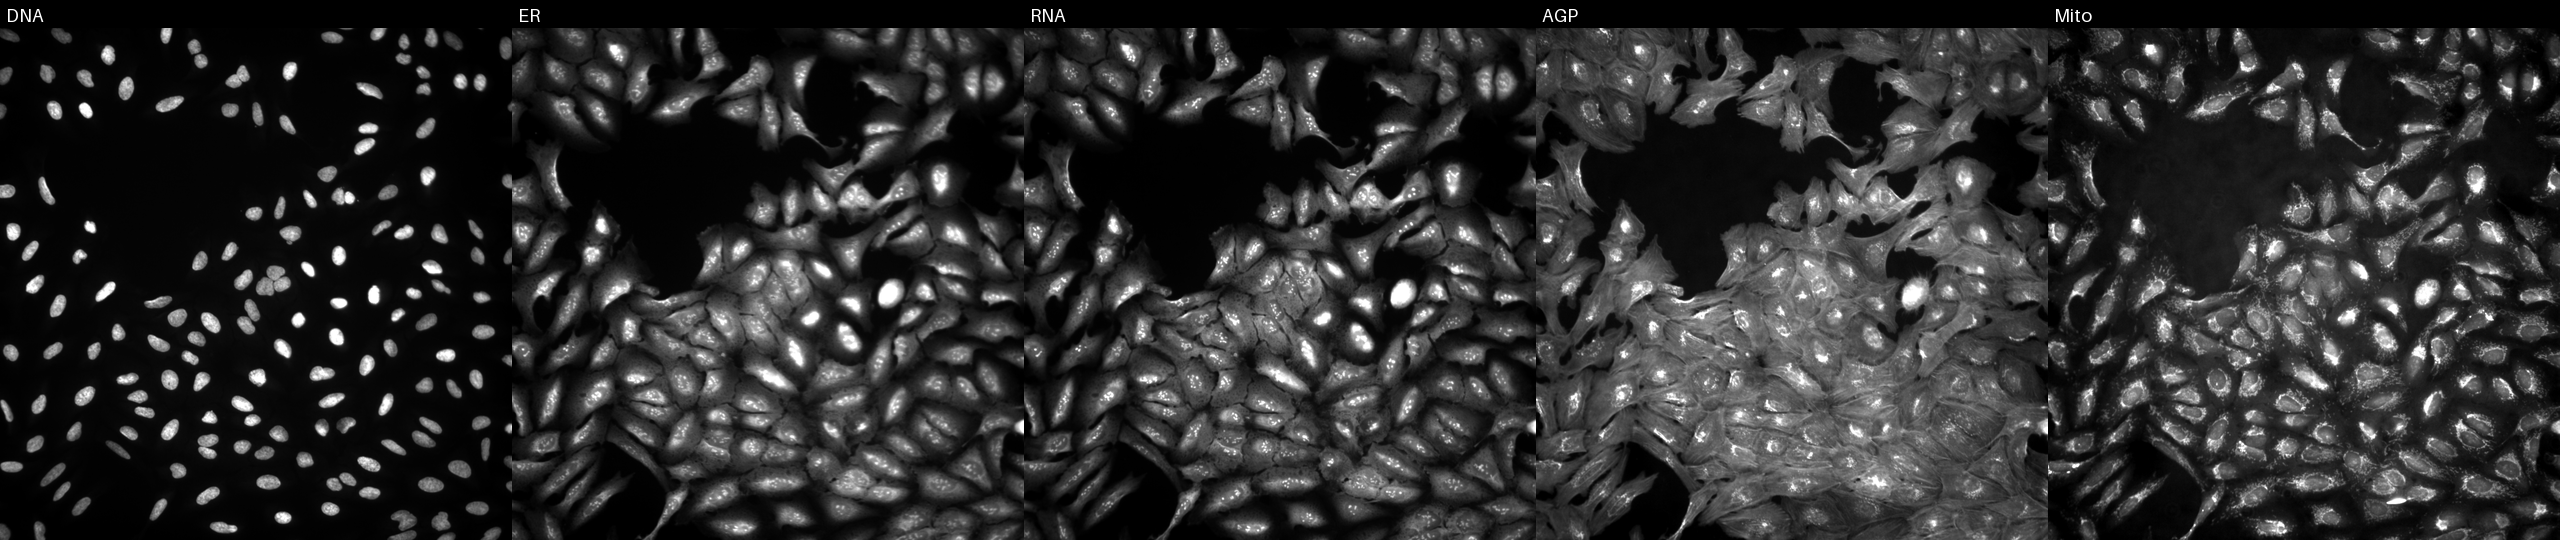
This image strip shows the five Cell Painting channels for a single field of U2OS cells with NPFF overexpressed (ORF). Channels (left→right): Hoechst 33342, concanavalin A, SYTO 14, phalloidin and WGA, MitoTracker.